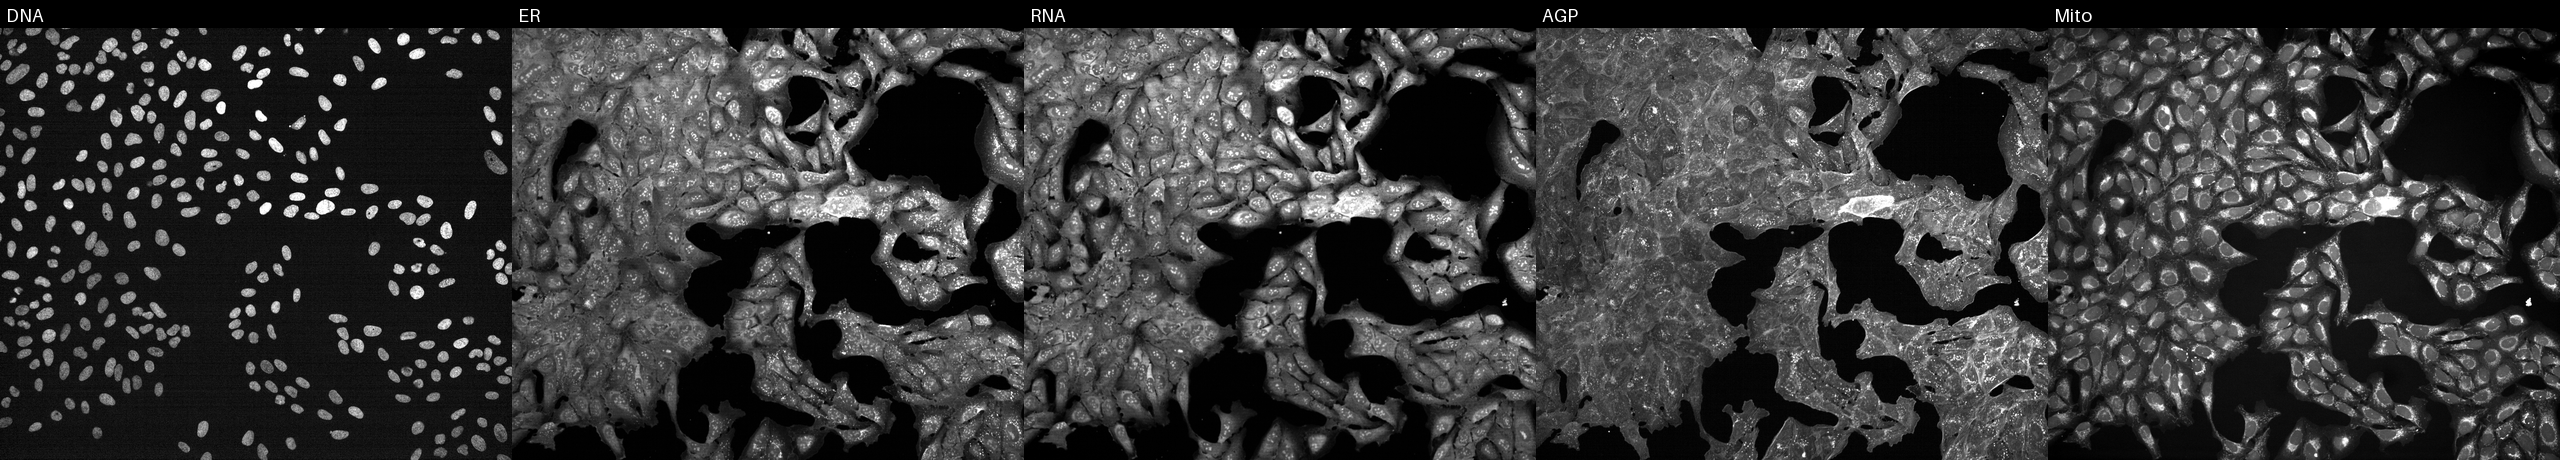
Five-channel Cell Painting image of U2OS cells perturbed with a small-molecule compound (JUMP id JCP2022_016288). The five panels, left to right, show Hoechst 33342, concanavalin A, SYTO 14, phalloidin and WGA, MitoTracker. Source 7, plate CP3-SC1-25, well A11.